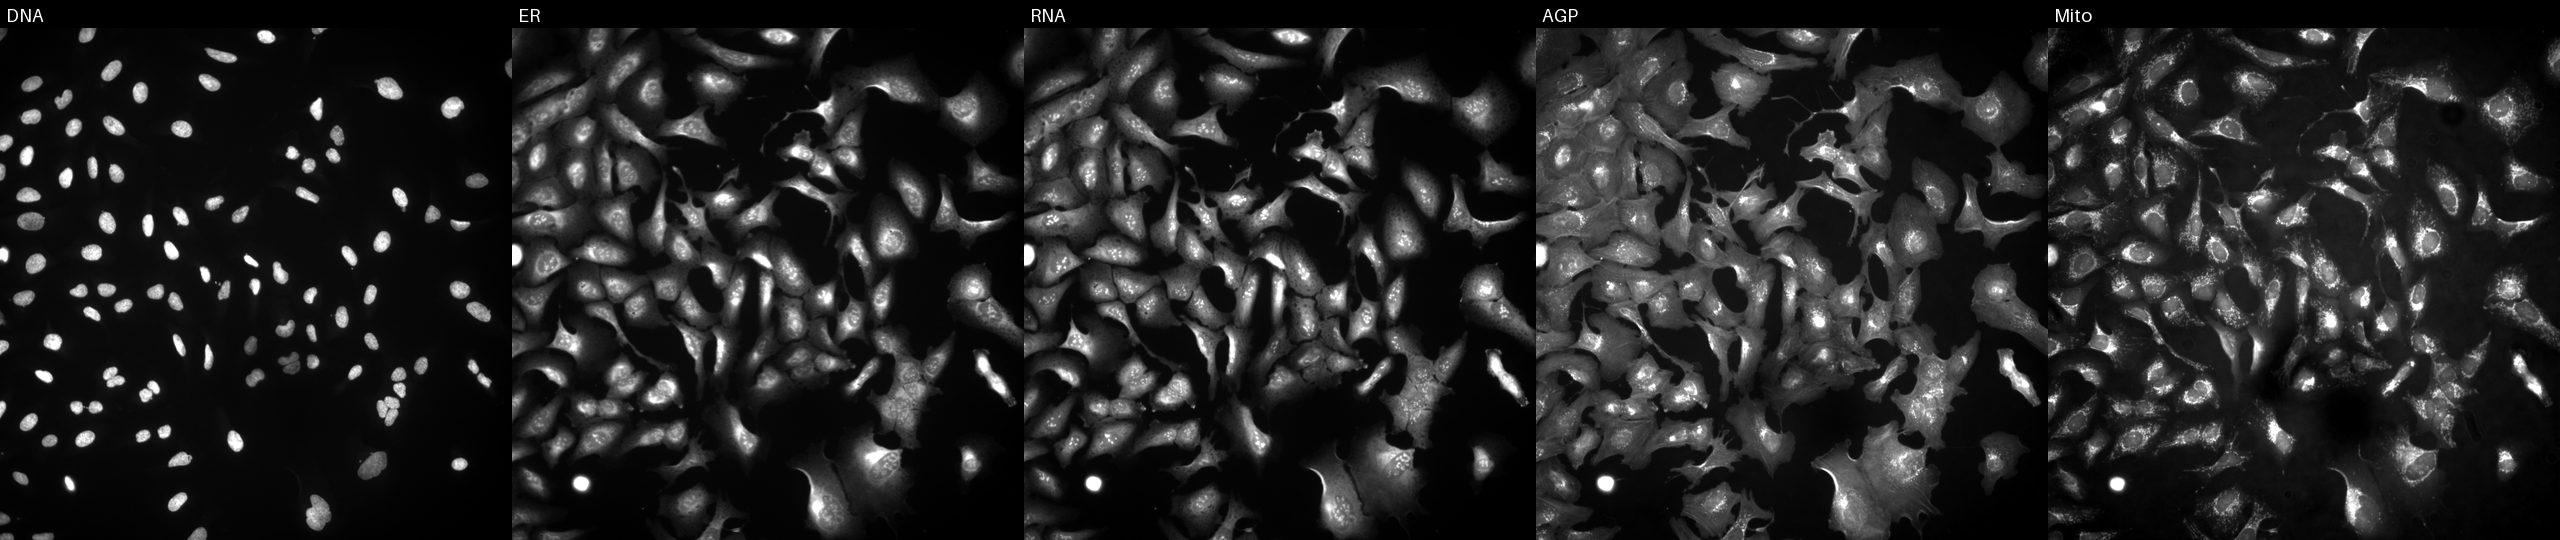
U2OS cells, Cell Painting assay, overexpressing USP26 via ORF transduction (JUMP id JCP2022_908514). From left to right: DNA (nuclei); ER (endoplasmic reticulum); RNA (nucleoli and cytoplasmic RNA); AGP (actin cytoskeleton, Golgi, and plasma membrane); Mito (mitochondria). Each panel is percentile-stretched 16-bit fluorescence. Source 4, plate BR00124790, well D04.